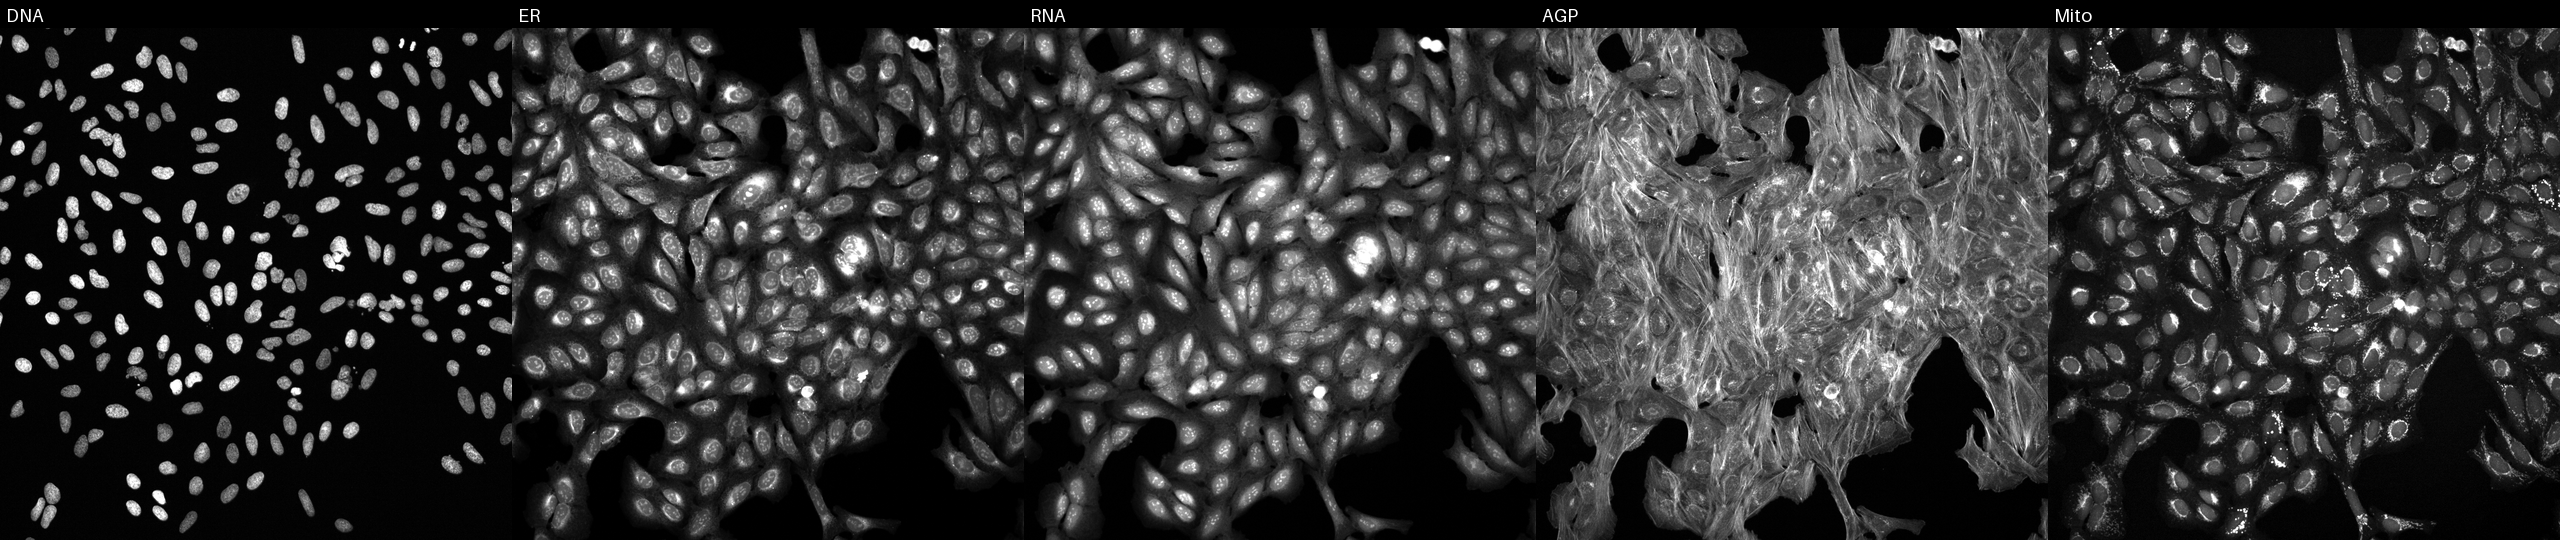
U2OS cells, Cell Painting assay, treated with a small-molecule compound (InChIKey WMMSJZMCBDJRSN-UHFFFAOYSA-N) (JUMP id JCP2022_099749). From left to right: DNA (nuclei); ER (endoplasmic reticulum); RNA (nucleoli and cytoplasmic RNA); AGP (actin cytoskeleton, Golgi, and plasma membrane); Mito (mitochondria). Each panel is percentile-stretched 16-bit fluorescence. Source 6, plate 110000293083, well E20.